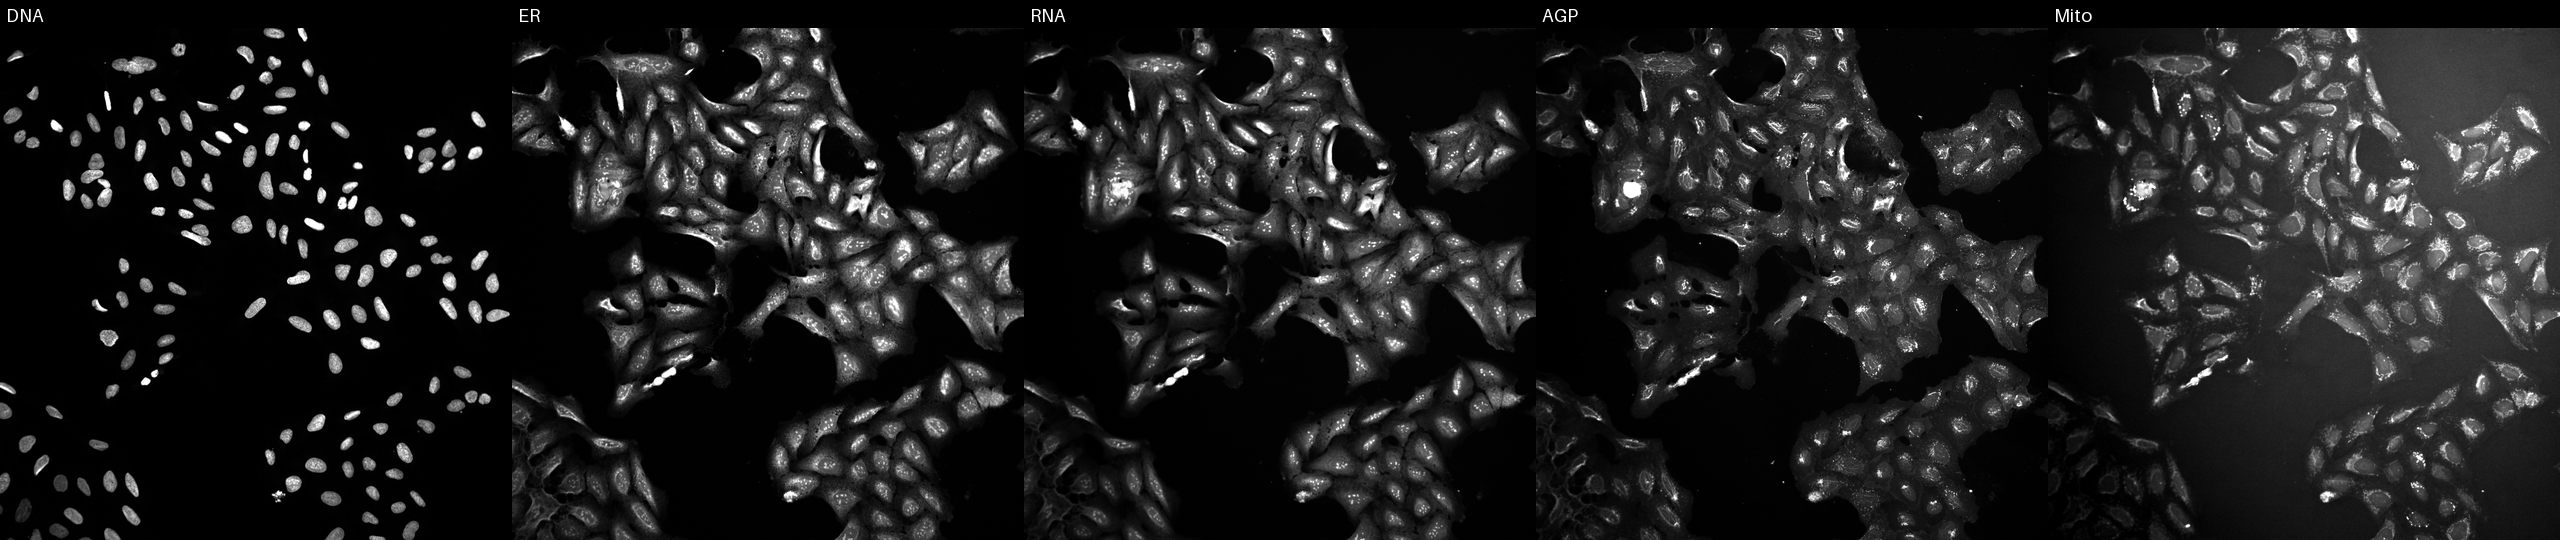
High-content fluorescence microscopy (Cell Painting). Cell line: U2OS. Perturbation: exposed to a small-molecule compound [SMILES: CNC(=O)C(Cc1ccccc1)NC(=O)C(CC(C)C)C(CSc1cccs1)C(O)=NO]. Panels show, left to right, DNA, ER, RNA, AGP, and Mito.